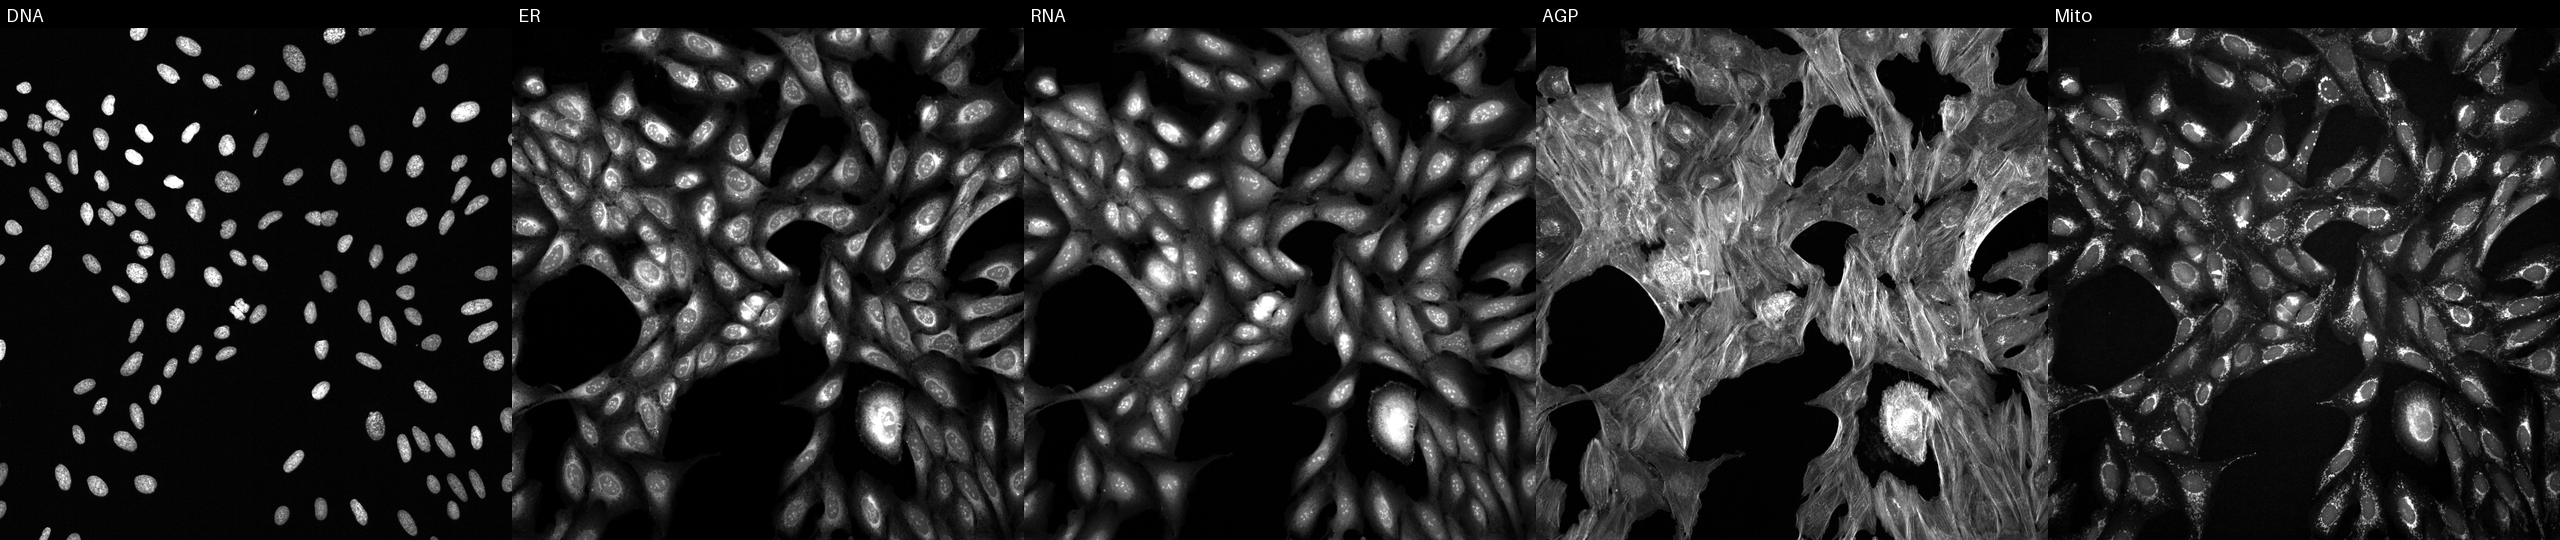
U2OS cells, Cell Painting assay, treated with a small-molecule compound (InChIKey BOFQWVMAQOTZIW-UHFFFAOYSA-N) [SMILES: O=C(O)c1ccc(-n2nc(-c3ccccc3O)nc2-c2ccccc2O)cc1] (JUMP id JCP2022_007613). From left to right: DNA, ER, RNA, AGP, and Mito. Each panel is percentile-stretched 16-bit fluorescence.